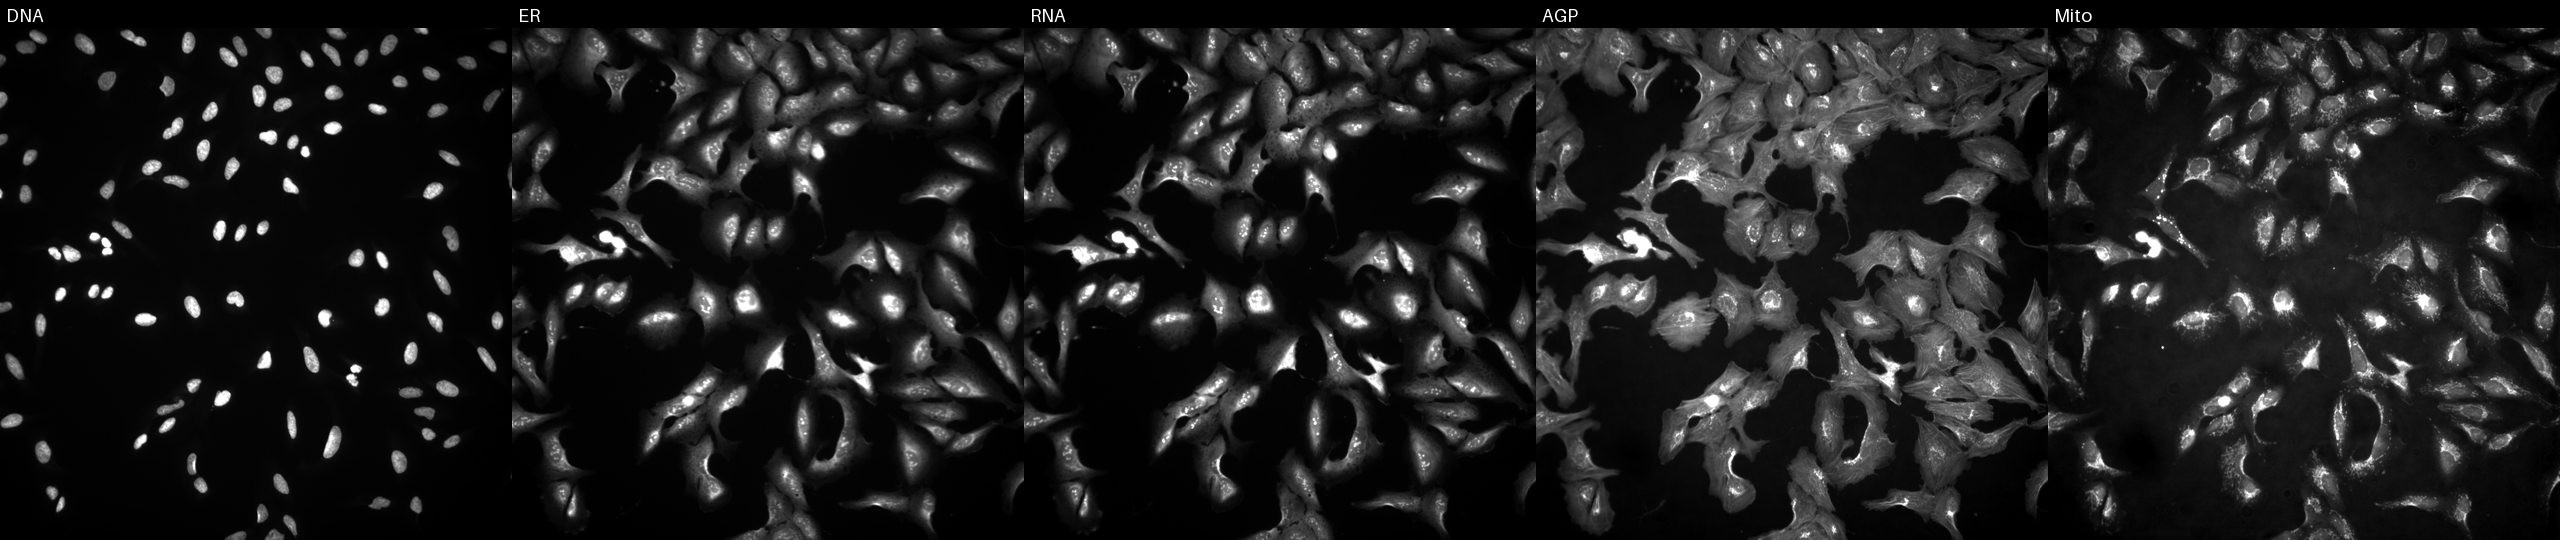
JUMP Cell Painting — ORF plate. U2OS cells overexpressing XLOC_001973 via ORF transduction (JUMP id JCP2022_909650). From left to right: DNA (nuclei); ER (endoplasmic reticulum); RNA (nucleoli and cytoplasmic RNA); AGP (actin cytoskeleton, Golgi, and plasma membrane); Mito (mitochondria). Source 4, plate BR00124784, well D21.